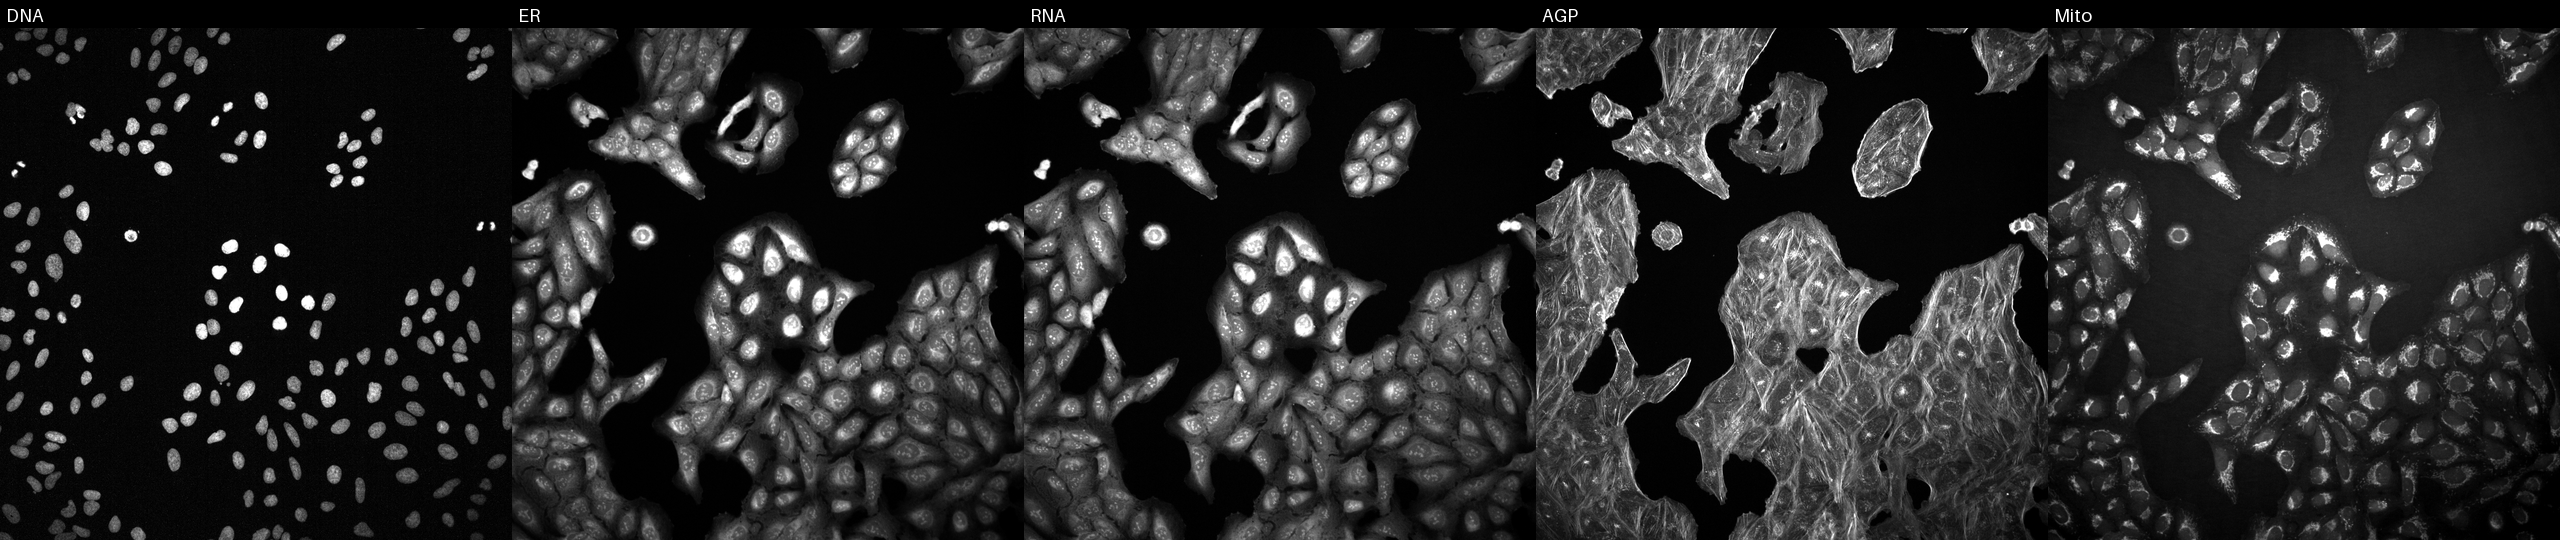
This image strip shows the five Cell Painting channels for a single field of U2OS cells exposed to DMSO alone as a negative control (JUMP id JCP2022_033924). Panels show, left to right, DNA, ER, RNA, AGP, and Mito.